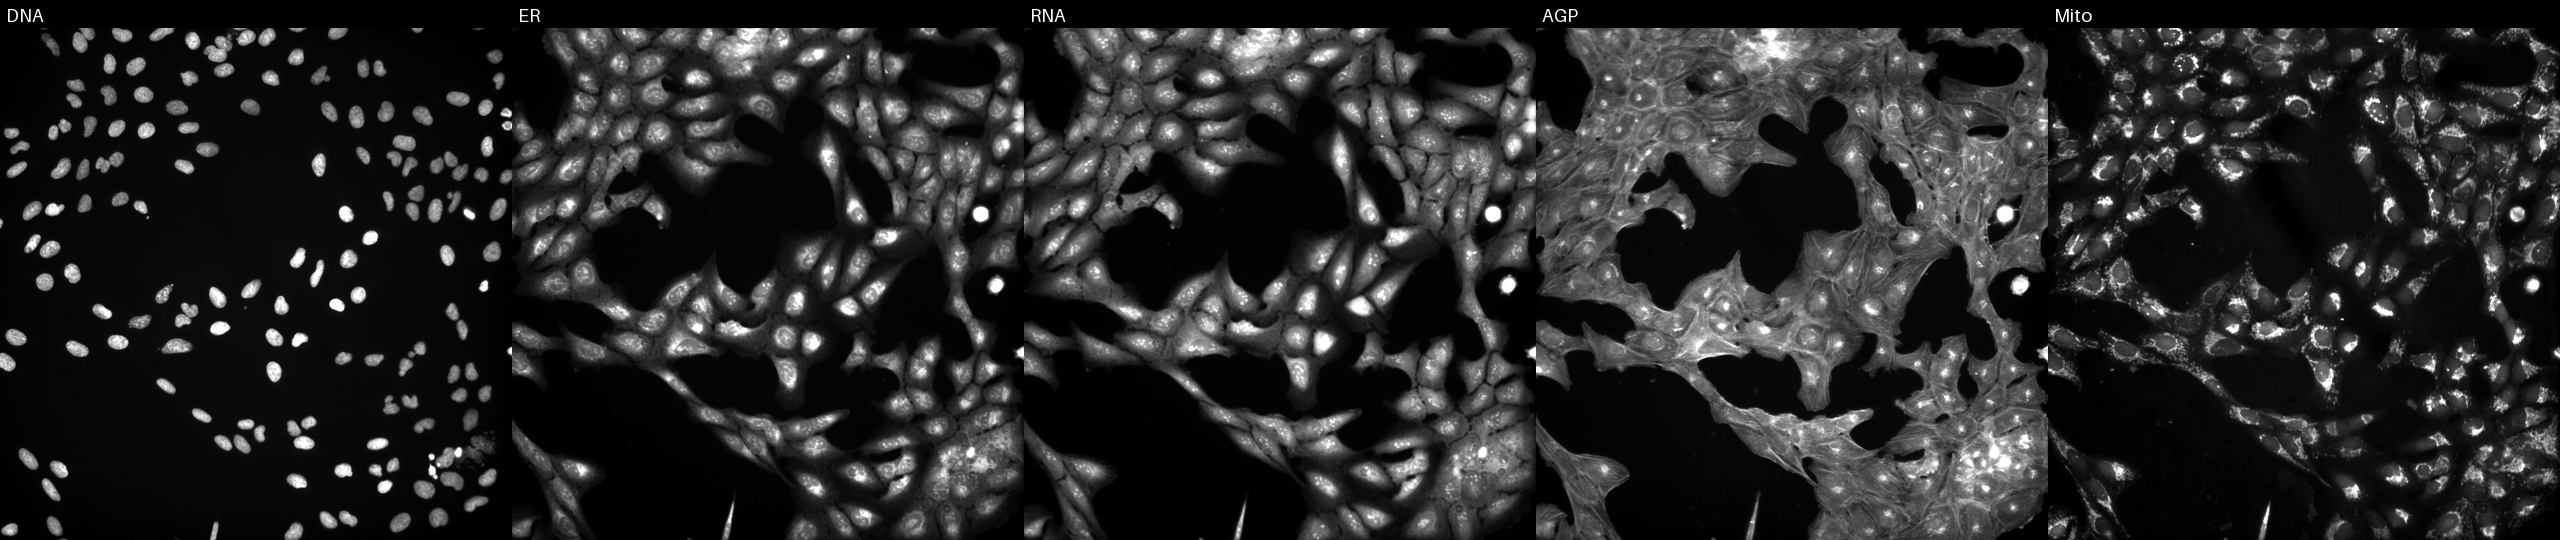
Five-channel Cell Painting image of U2OS cells exposed to a small-molecule compound (InChIKey ROBYKNONIPZMTK-UHFFFAOYSA-N) (JUMP id JCP2022_079617). Channels (left→right): DNA, ER, RNA, AGP, and Mito. Source 3, plate JCPQC053, well B05.